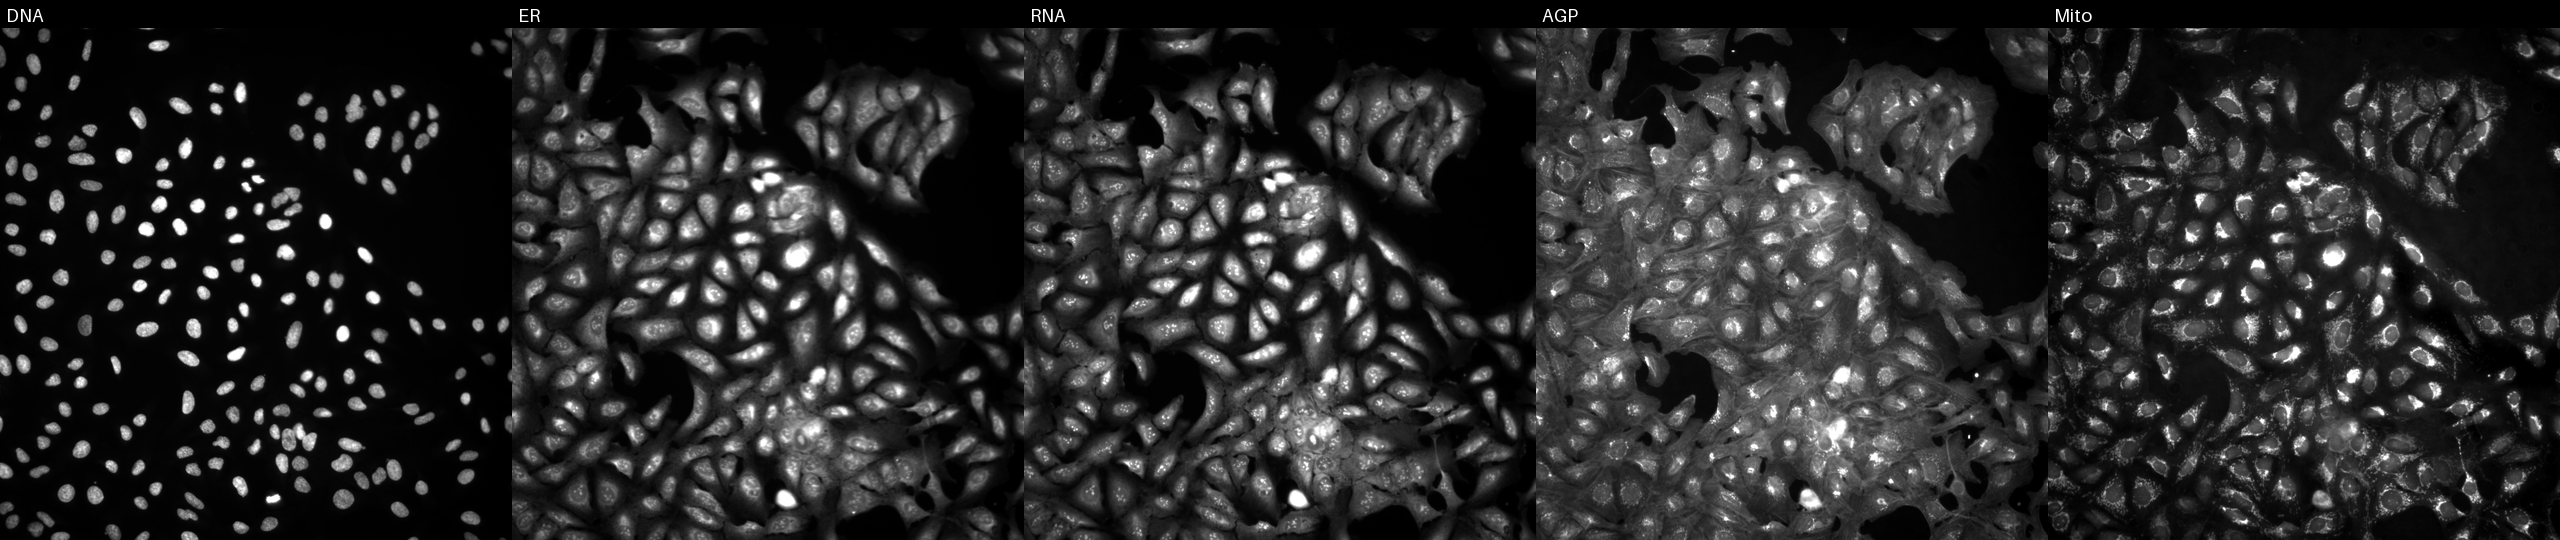
Five-channel Cell Painting image of U2OS cells in an empty control well (no perturbation) (JUMP id JCP2022_999999). From left to right: DNA (nuclei); ER (endoplasmic reticulum); RNA (nucleoli and cytoplasmic RNA); AGP (actin cytoskeleton, Golgi, and plasma membrane); Mito (mitochondria). Source 4, plate BR00124793, well C19.